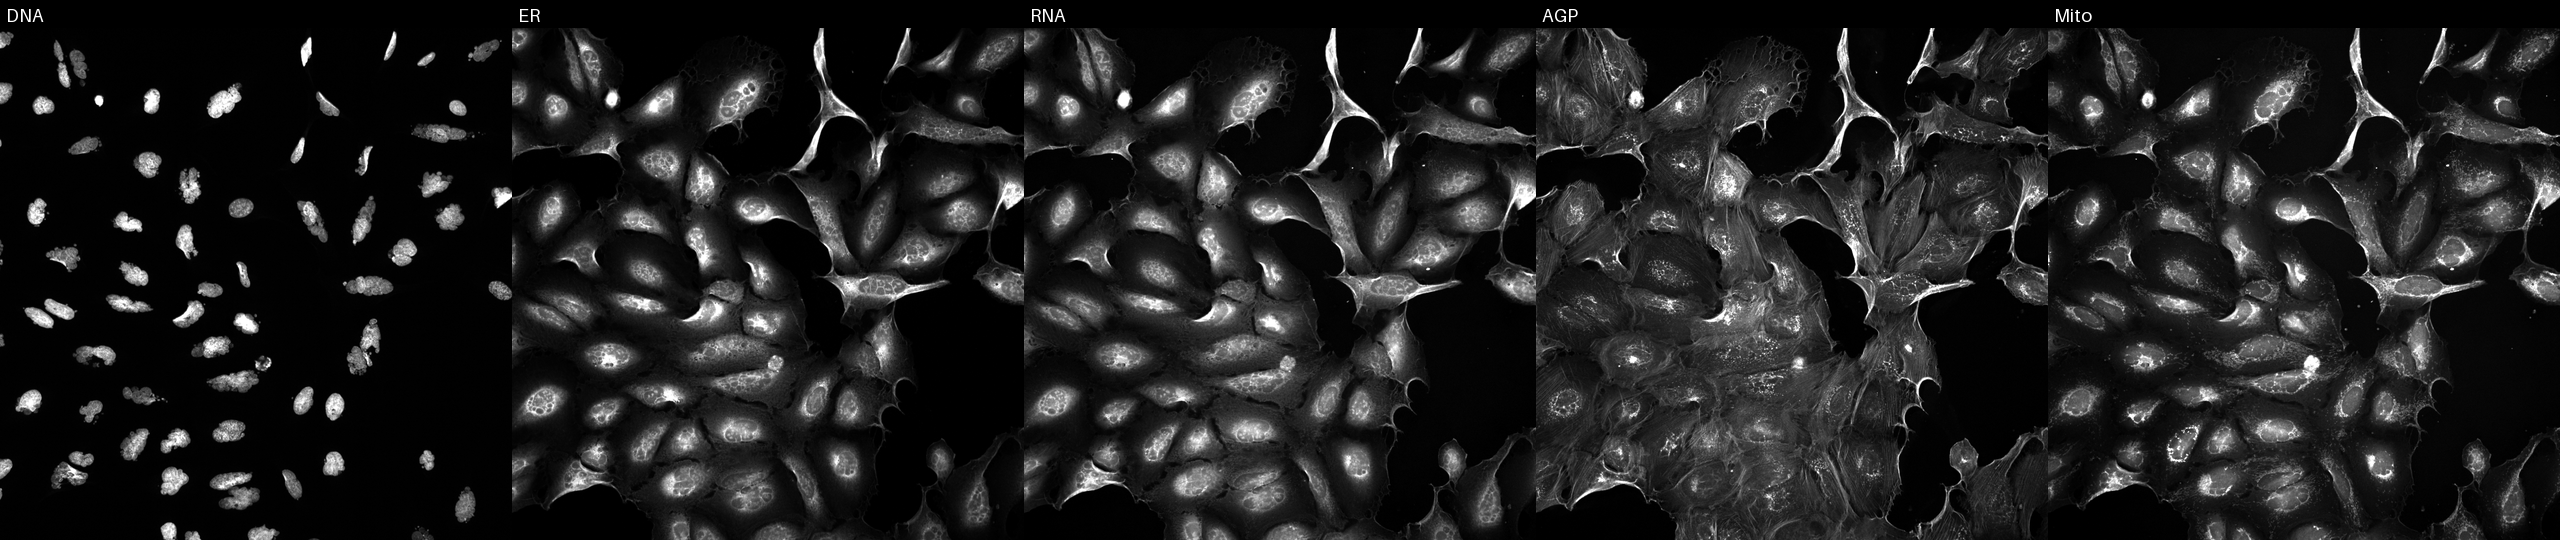
Five-channel Cell Painting image of U2OS cells exposed to the positive-control compound AMG900. The five panels, left to right, show DNA (nuclei); ER (endoplasmic reticulum); RNA (nucleoli and cytoplasmic RNA); AGP (actin cytoskeleton, Golgi, and plasma membrane); Mito (mitochondria). Source 5, plate ACPJUM051, well L15.